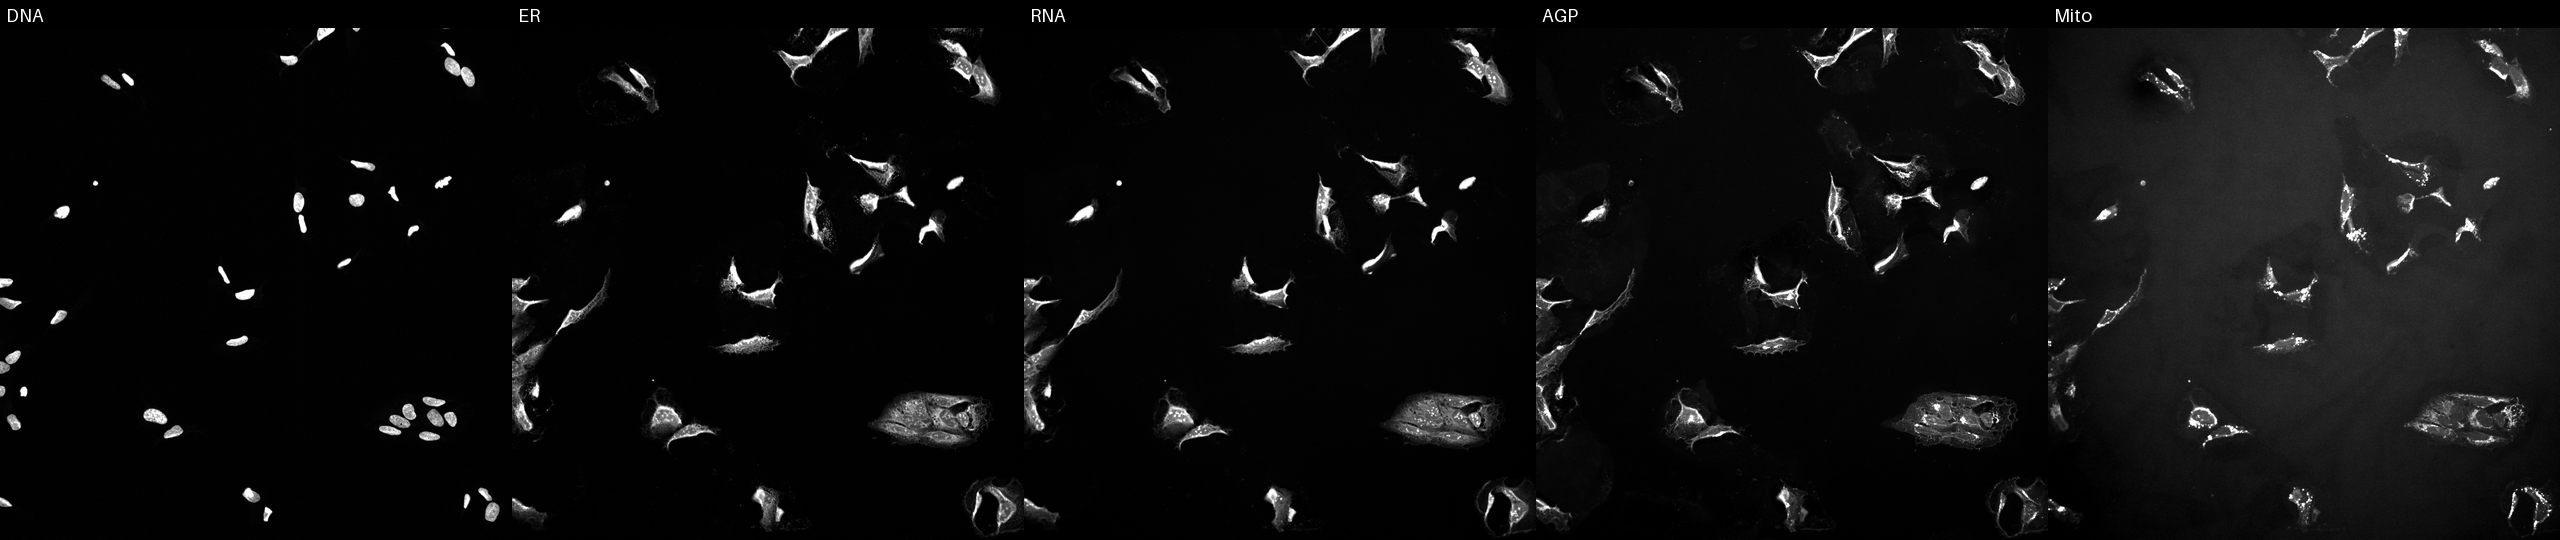
This image strip shows the five Cell Painting channels for a single field of U2OS cells perturbed with a small-molecule compound (InChIKey UTBOEBCWXGDOGI-UHFFFAOYSA-N). Channels (left→right): DNA (nuclei); ER (endoplasmic reticulum); RNA (nucleoli and cytoplasmic RNA); AGP (actin cytoskeleton, Golgi, and plasma membrane); Mito (mitochondria).